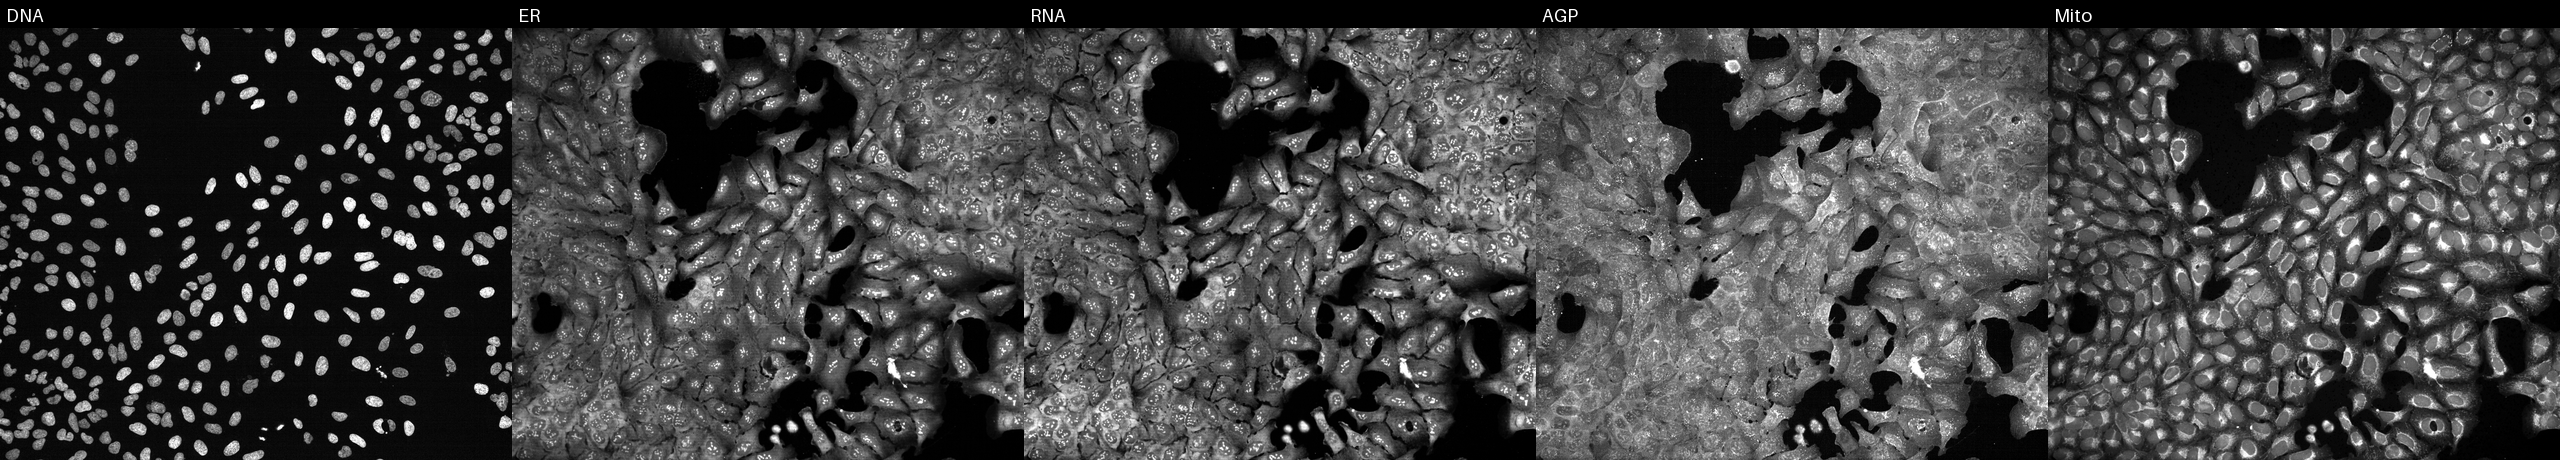
Five-channel Cell Painting image of U2OS cells CRISPR-edited to disrupt CD28 (JUMP id JCP2022_801152). Panels show, left to right, Hoechst 33342, concanavalin A, SYTO 14, phalloidin and WGA, MitoTracker. Source 13, plate CP-CC9-R5-01, well J11.